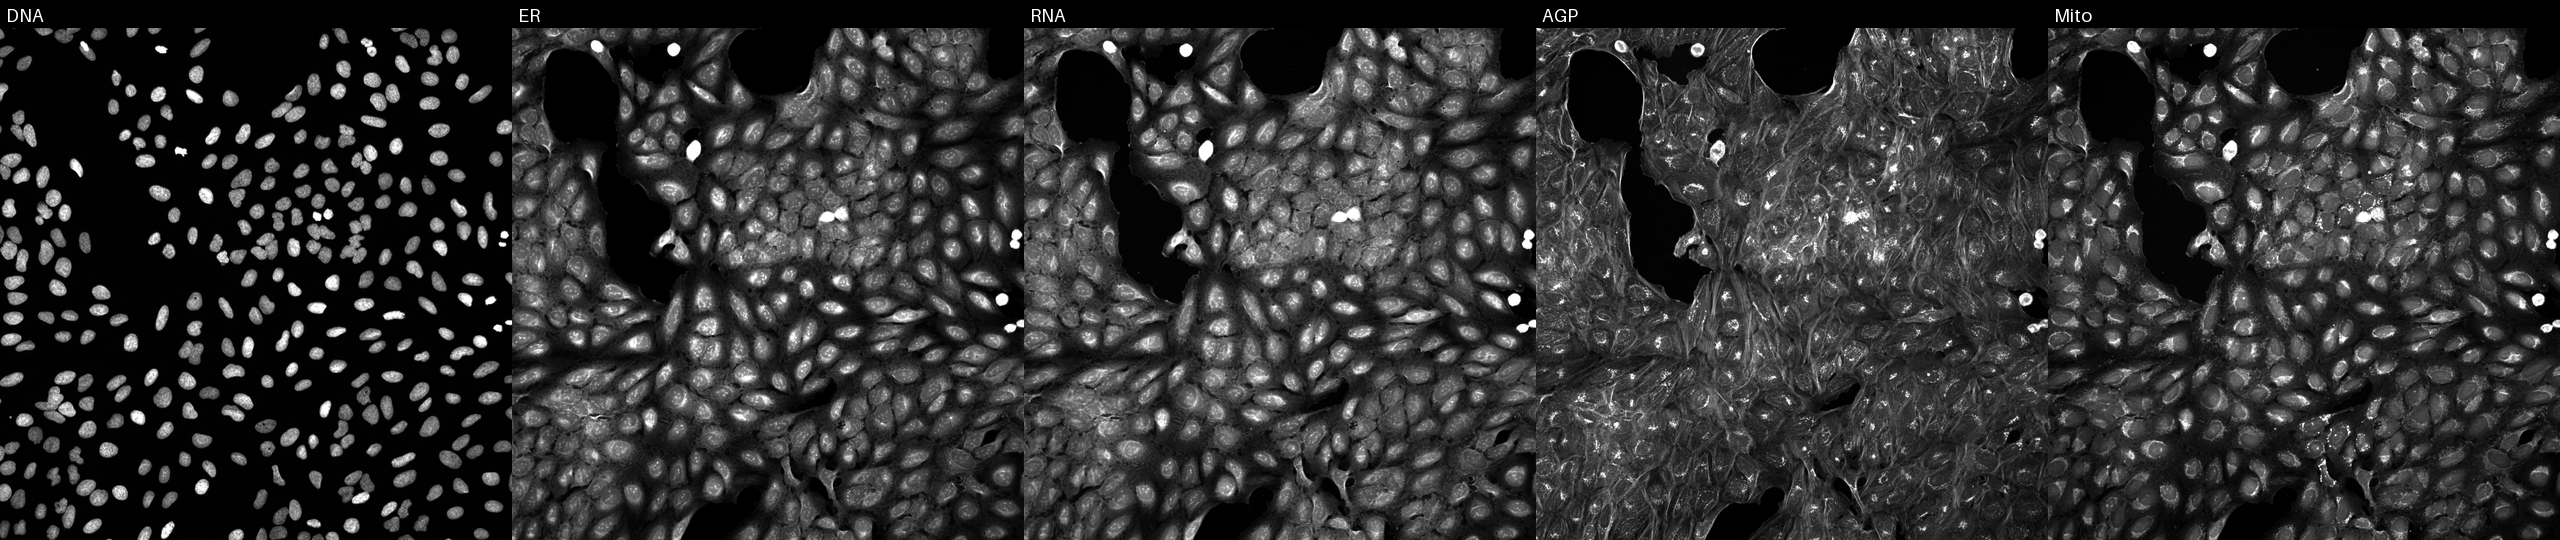
U2OS cells, Cell Painting assay, exposed to a small-molecule compound (InChIKey VPESLSDXWCAGTQ-UHFFFAOYSA-N) [SMILES: Cc1ncc(CN(C)C(=O)Nc2cccc(OCC3CCCO3)c2)s1] (JUMP id JCP2022_095399). Channels (left→right): DNA, ER, RNA, AGP, and Mito. Each panel is percentile-stretched 16-bit fluorescence.